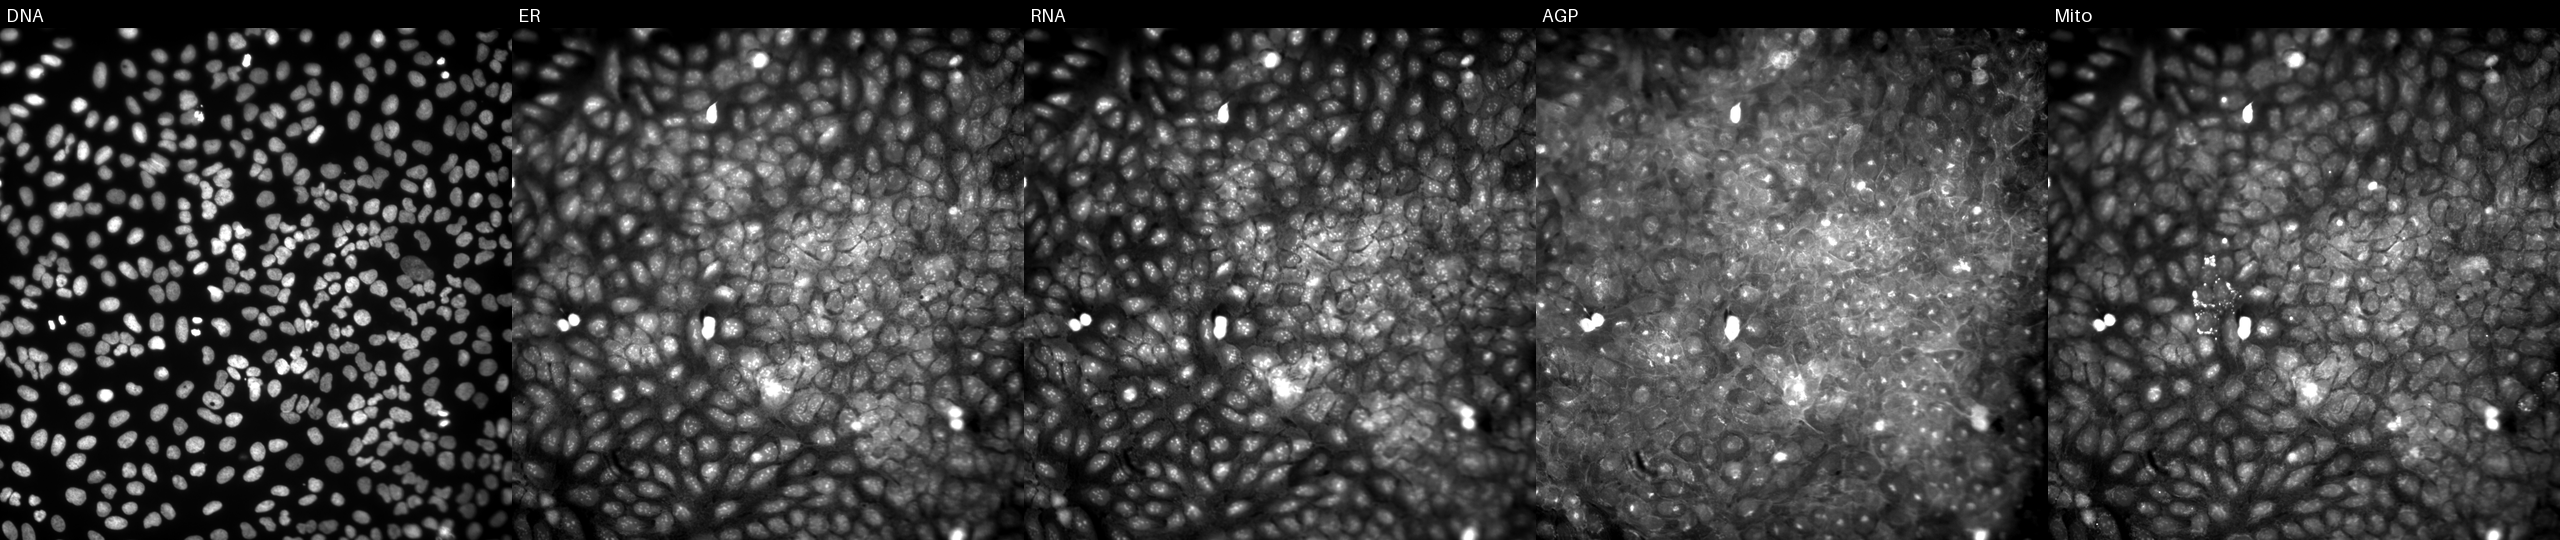
This image strip shows the five Cell Painting channels for a single field of U2OS cells perturbed with a small-molecule compound (InChIKey MBUHXLRLEXBOPE-UHFFFAOYSA-N). From left to right: DNA (nuclei); ER (endoplasmic reticulum); RNA (nucleoli and cytoplasmic RNA); AGP (actin cytoskeleton, Golgi, and plasma membrane); Mito (mitochondria). Source 9, plate GR00003382, well AD44.